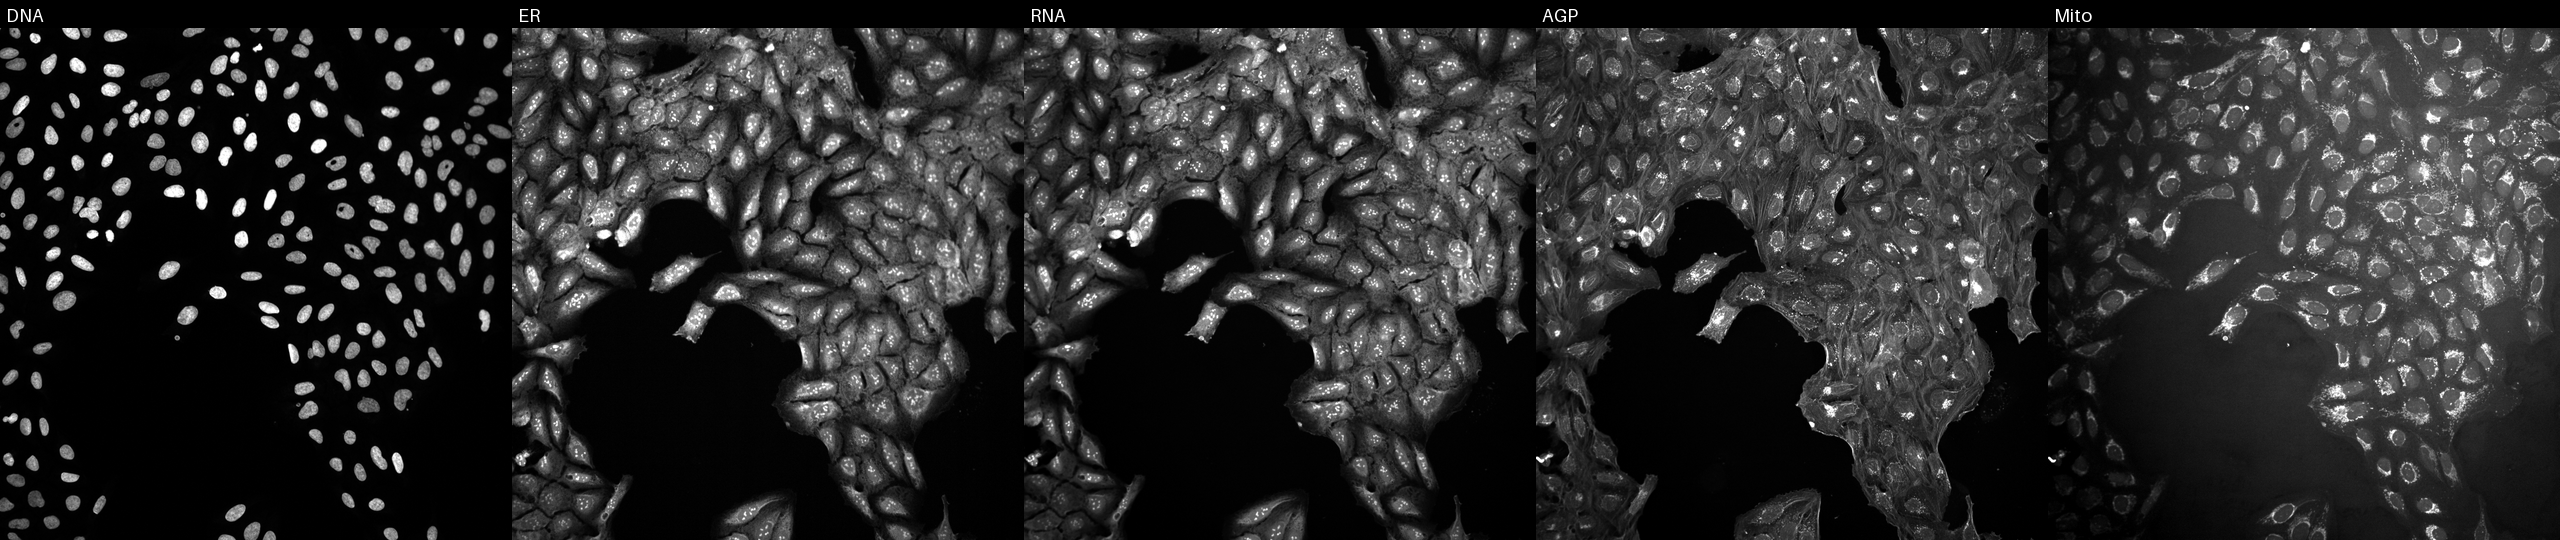
Five-channel Cell Painting image of U2OS cells exposed to a small-molecule compound (InChIKey ZPYCNVFVBQPRLR-UHFFFAOYSA-N). Panels show, left to right, DNA (nuclei); ER (endoplasmic reticulum); RNA (nucleoli and cytoplasmic RNA); AGP (actin cytoskeleton, Golgi, and plasma membrane); Mito (mitochondria).